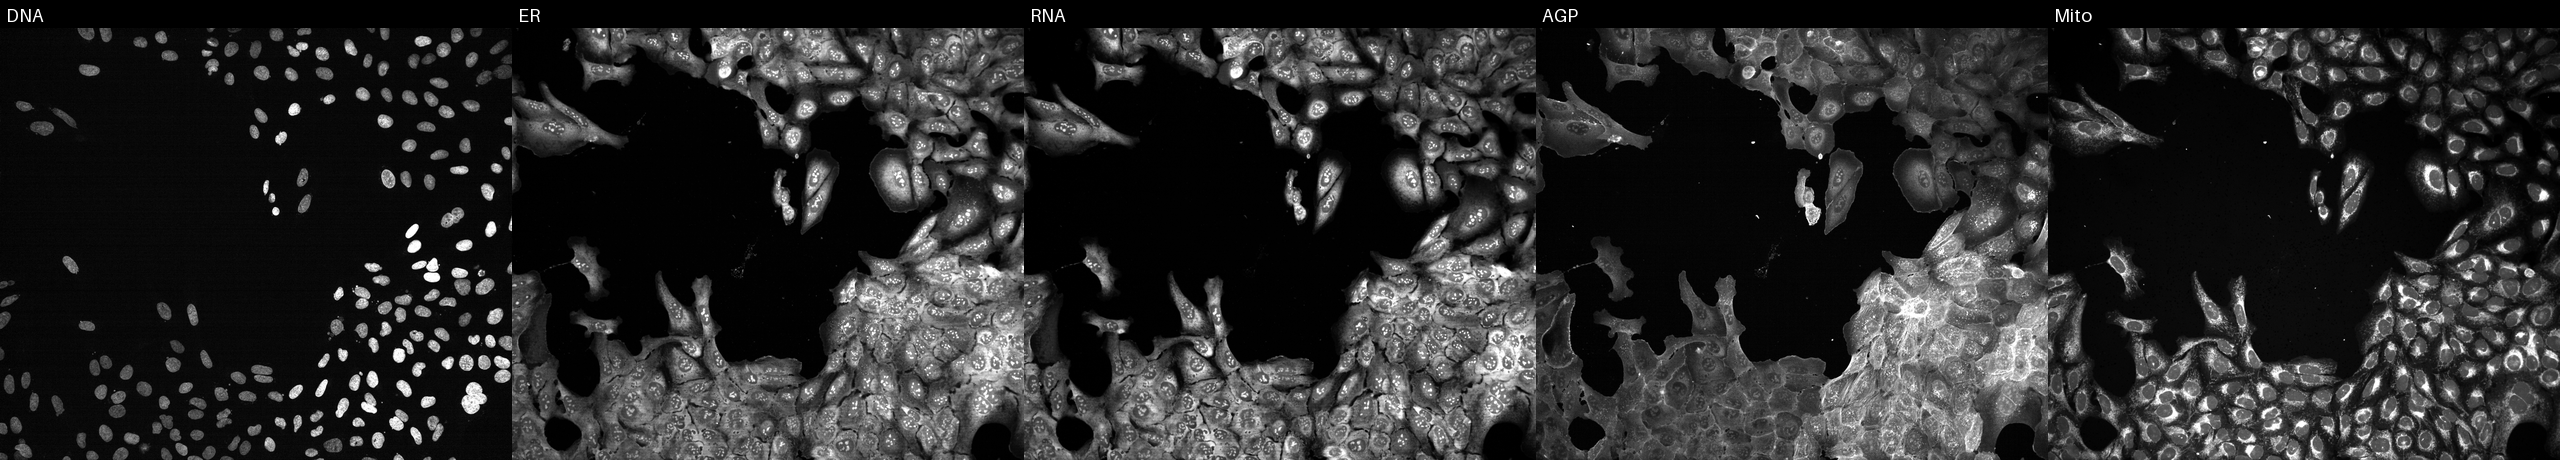
JUMP Cell Painting — CRISPR plate. U2OS cells CRISPR-edited to disrupt HP. The five panels, left to right, show Hoechst 33342, concanavalin A, SYTO 14, phalloidin and WGA, MitoTracker. Source 13, plate CP-CC9-R6-19, well A07.